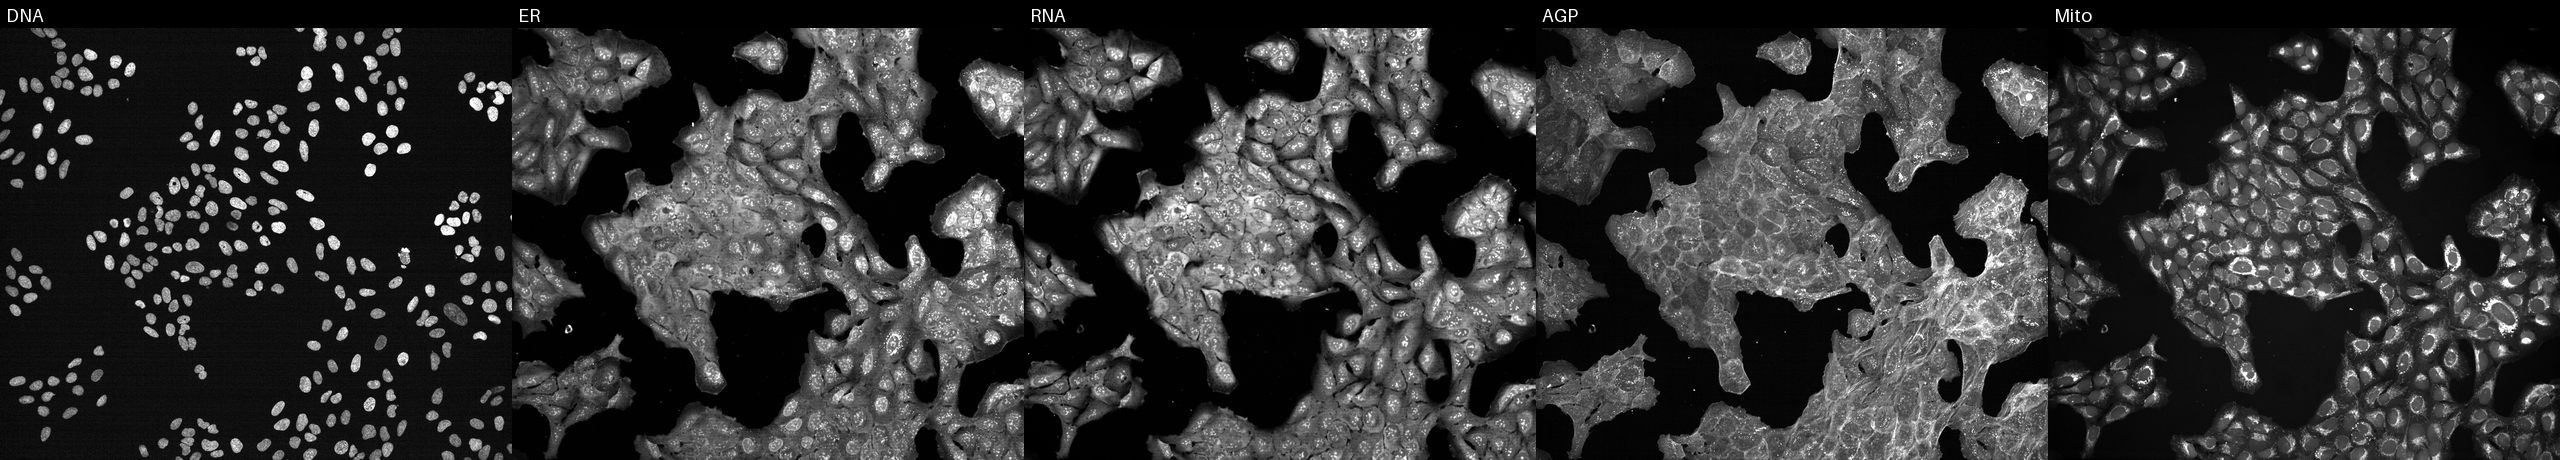
High-content fluorescence microscopy (Cell Painting). Cell line: U2OS. Perturbation: exposed to a small-molecule compound (InChIKey UIEATEWHFDRYRU-UHFFFAOYSA-N) [SMILES: CC(C)COCC(CN(Cc1ccccc1)c1ccccc1)N1CCCC1]. From left to right: Hoechst 33342, concanavalin A, SYTO 14, phalloidin and WGA, MitoTracker.